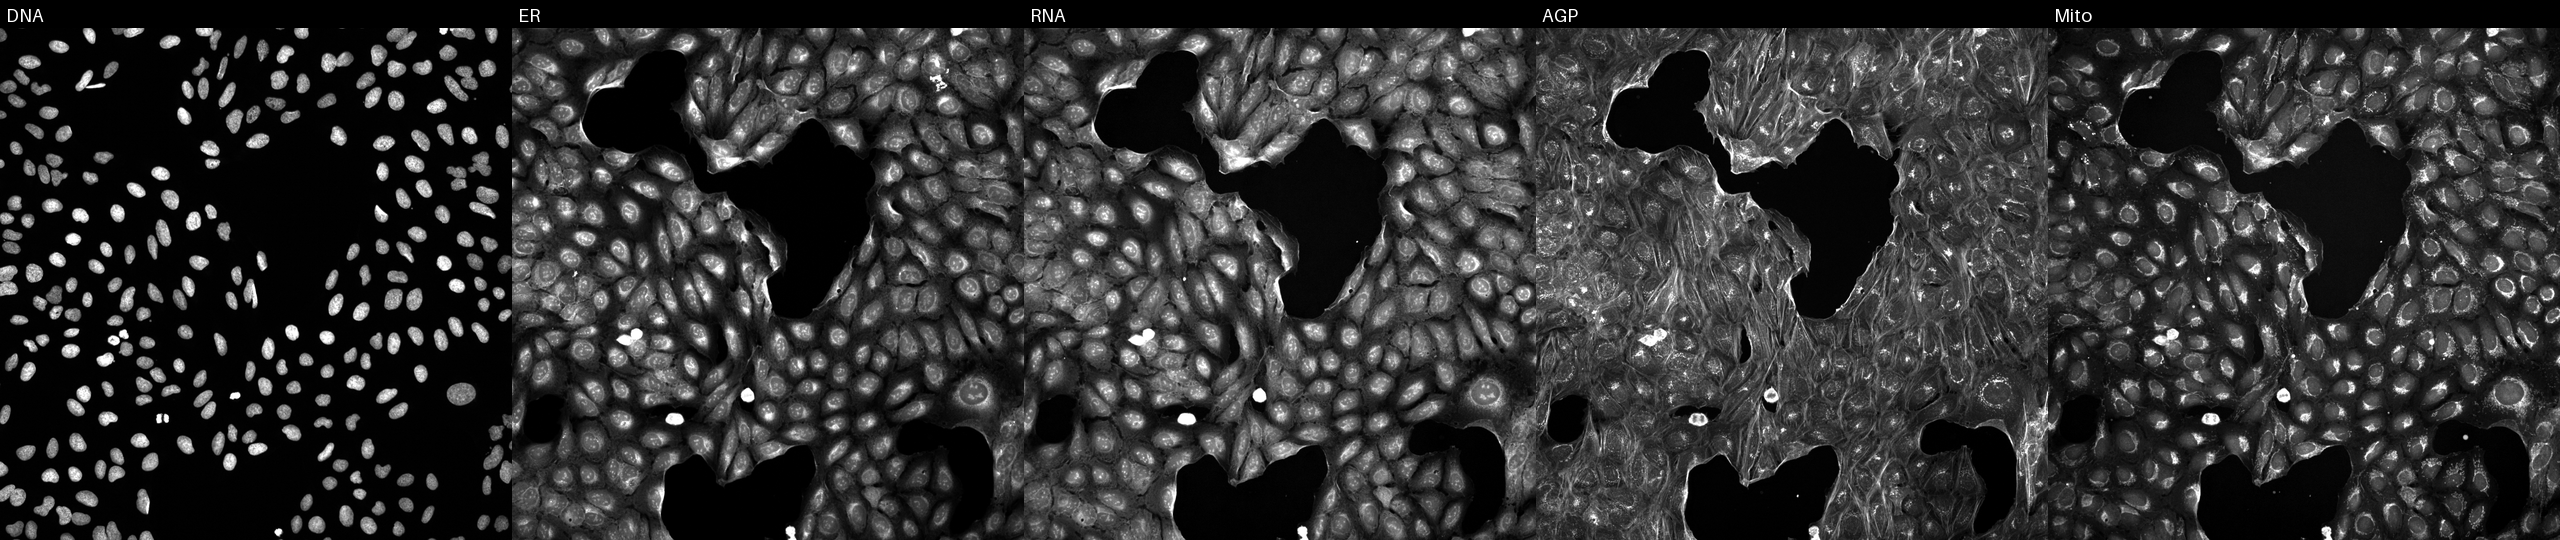
U2OS cells, Cell Painting assay, exposed to a small-molecule compound (JUMP id JCP2022_007419). Panels show, left to right, DNA, ER, RNA, AGP, and Mito. Each panel is percentile-stretched 16-bit fluorescence.